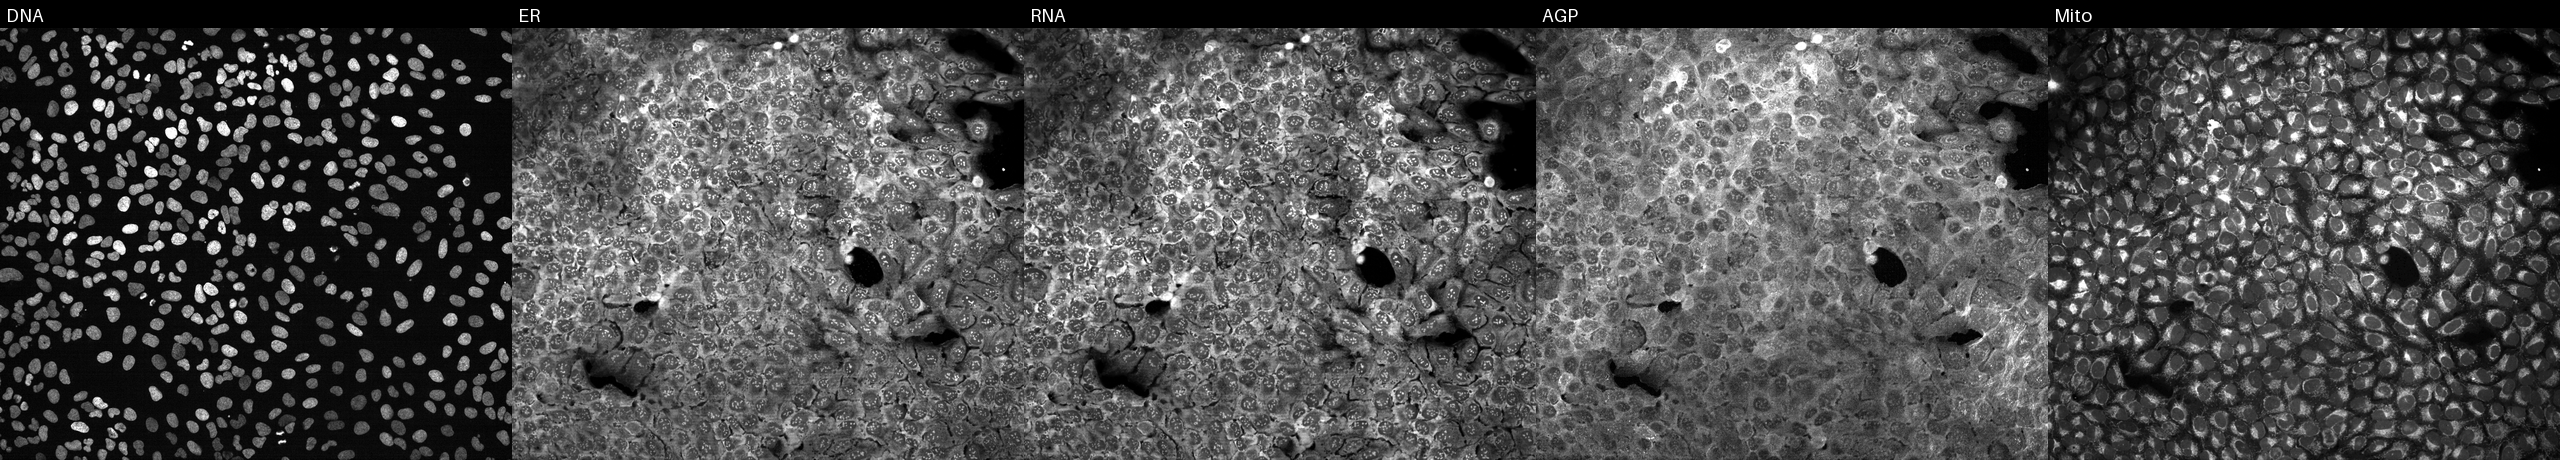
This image strip shows the five Cell Painting channels for a single field of U2OS cells following CRISPR knockout of HAO2. Panels show, left to right, DNA, ER, RNA, AGP, and Mito.